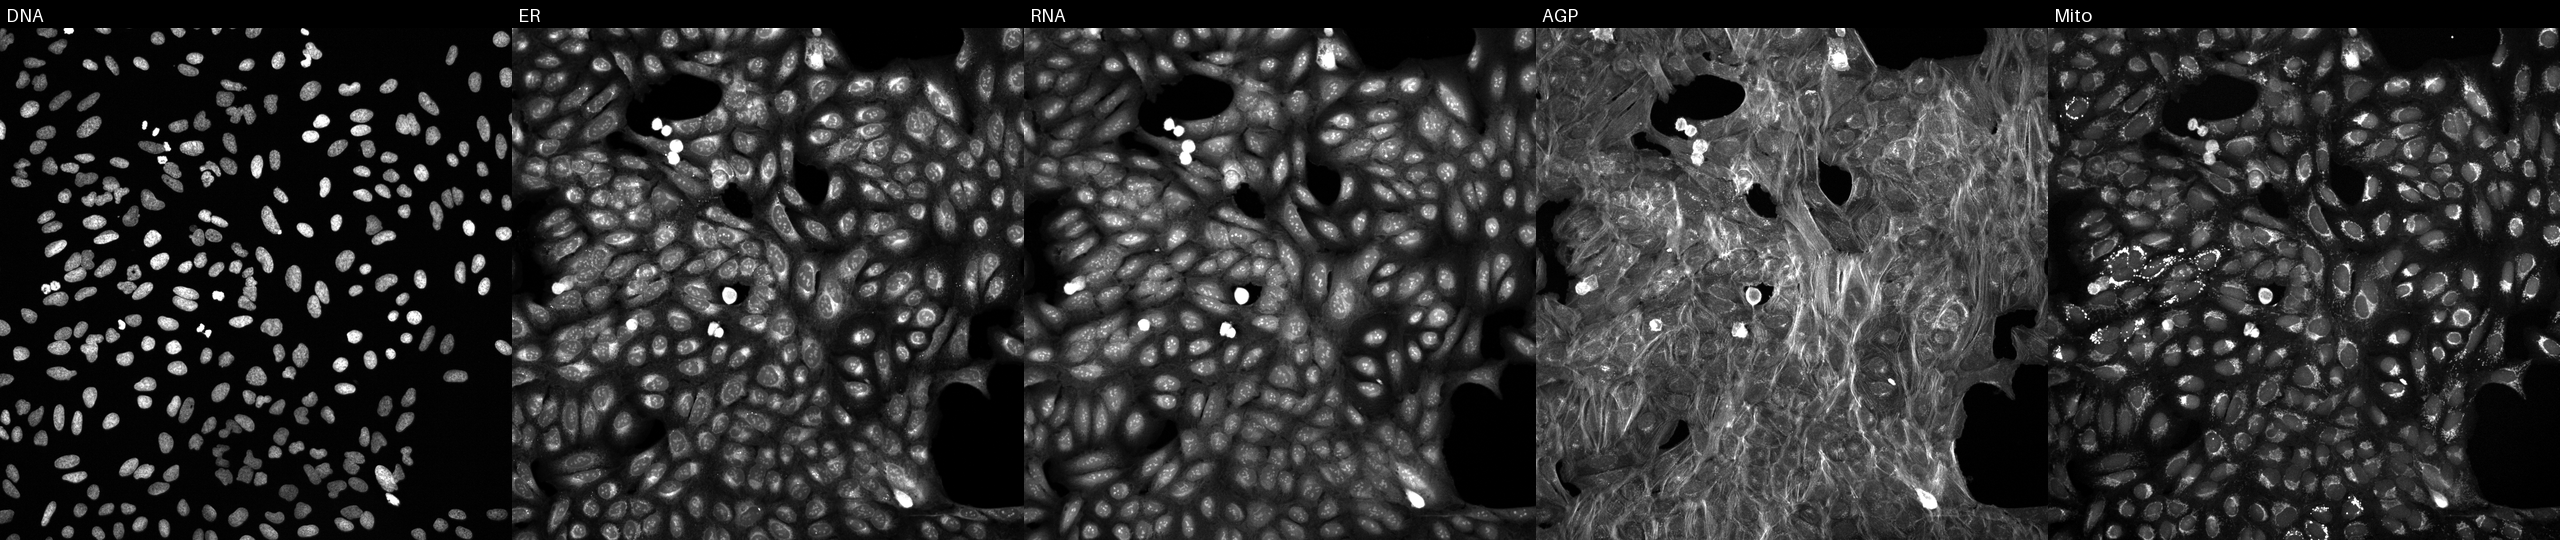
JUMP Cell Painting — COMPOUND plate. U2OS cells exposed to the positive-control compound aloxistatin. Channels (left→right): DNA (nuclei); ER (endoplasmic reticulum); RNA (nucleoli and cytoplasmic RNA); AGP (actin cytoskeleton, Golgi, and plasma membrane); Mito (mitochondria).